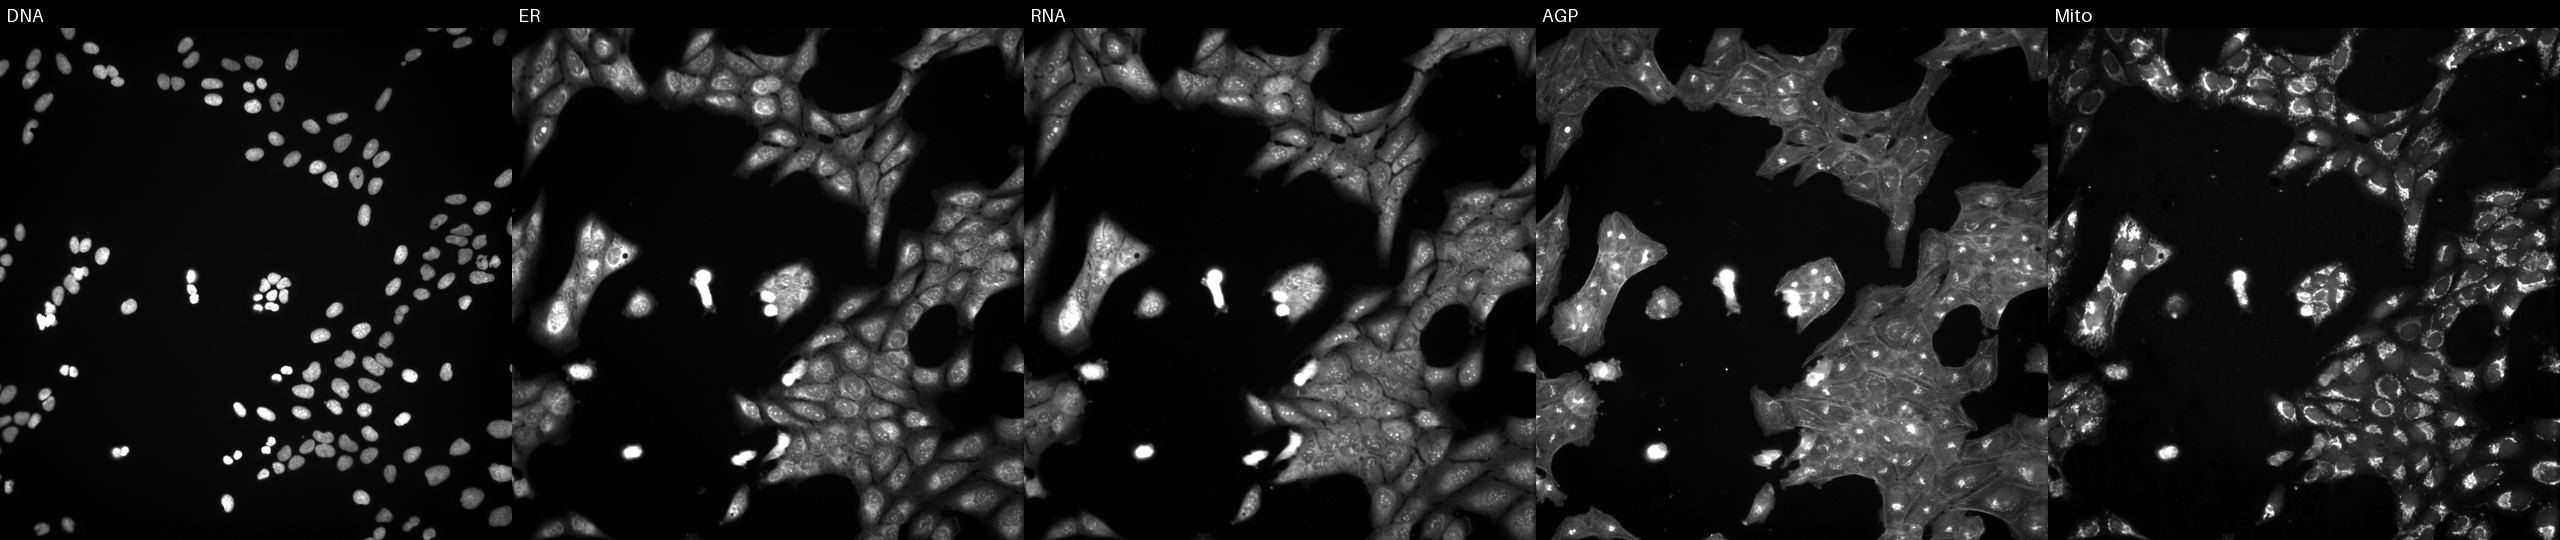
High-content fluorescence microscopy (Cell Painting). Cell line: U2OS. Perturbation: exposed to a small-molecule compound (InChIKey MXJWRABVEGLYDG-UHFFFAOYSA-N) (JUMP id JCP2022_057163). Panels show, left to right, DNA, ER, RNA, AGP, and Mito.